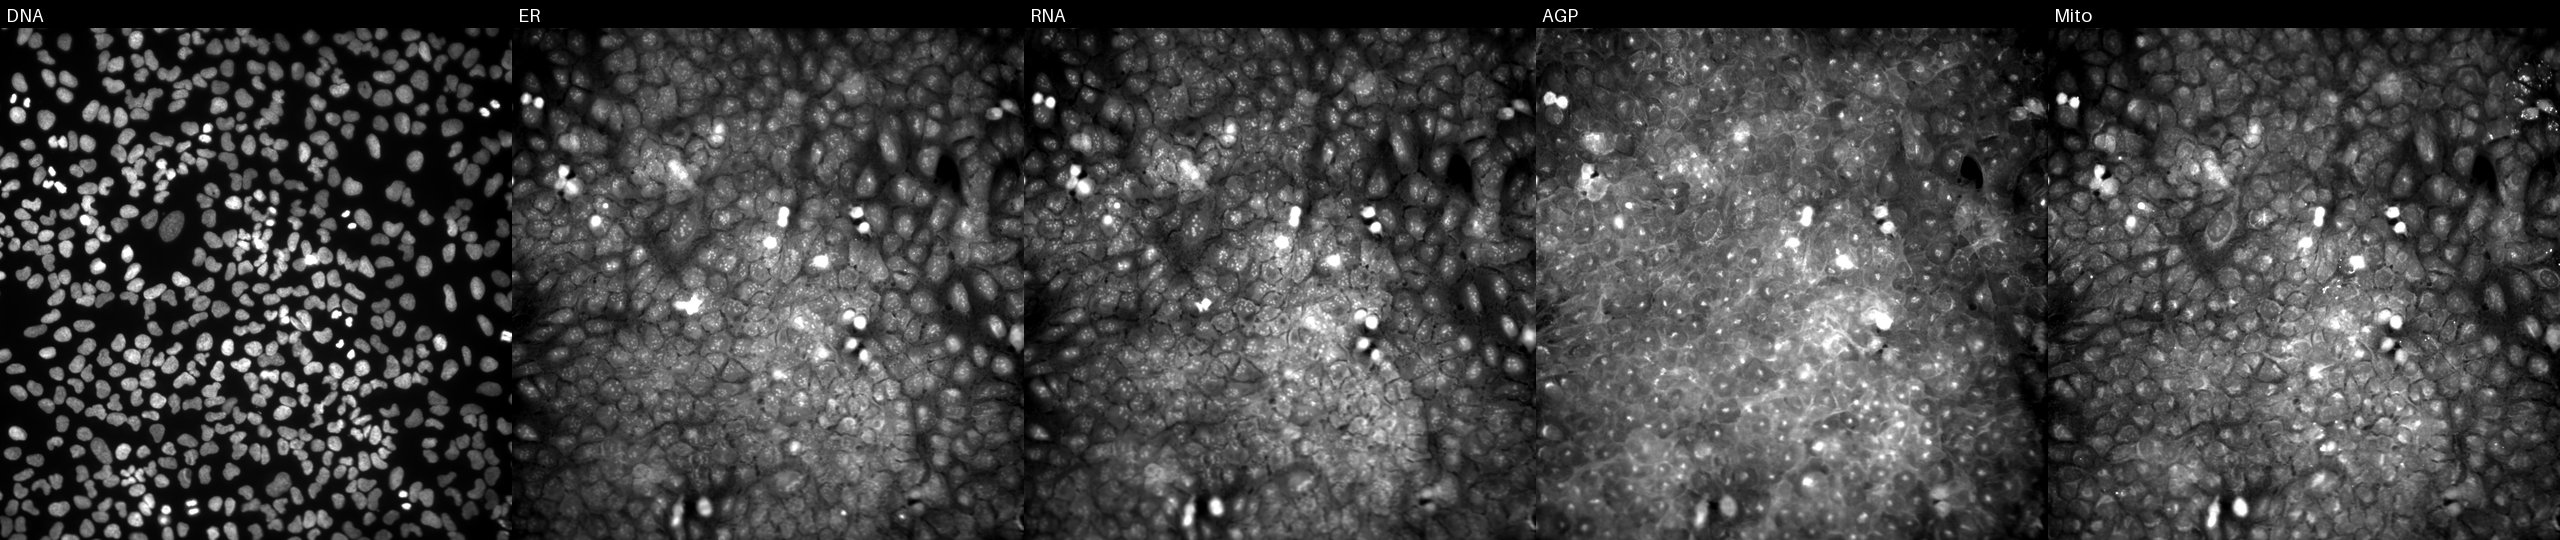
JUMP Cell Painting — COMPOUND plate. U2OS cells perturbed with a small-molecule compound (InChIKey UZMLUUBOXIBBQN-UHFFFAOYSA-N) (JUMP id JCP2022_092528). From left to right: Hoechst 33342, concanavalin A, SYTO 14, phalloidin and WGA, MitoTracker.